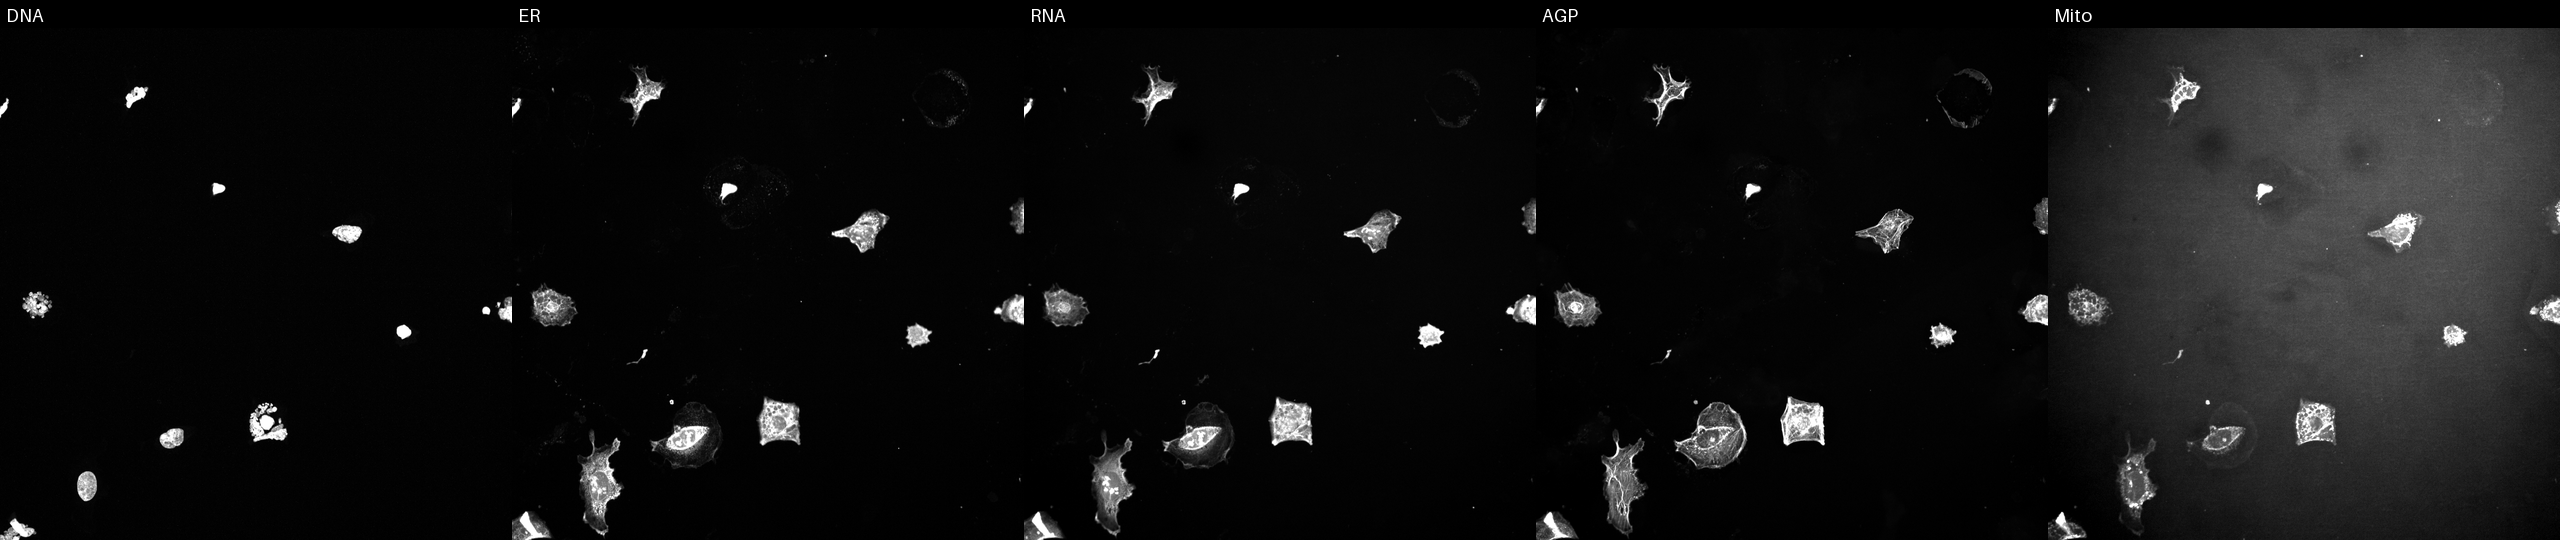
U2OS cells, Cell Painting assay, exposed to a small-molecule compound (InChIKey RAOCRURYZCVHMG-UHFFFAOYSA-N). Panels show, left to right, DNA, ER, RNA, AGP, and Mito. Each panel is percentile-stretched 16-bit fluorescence.